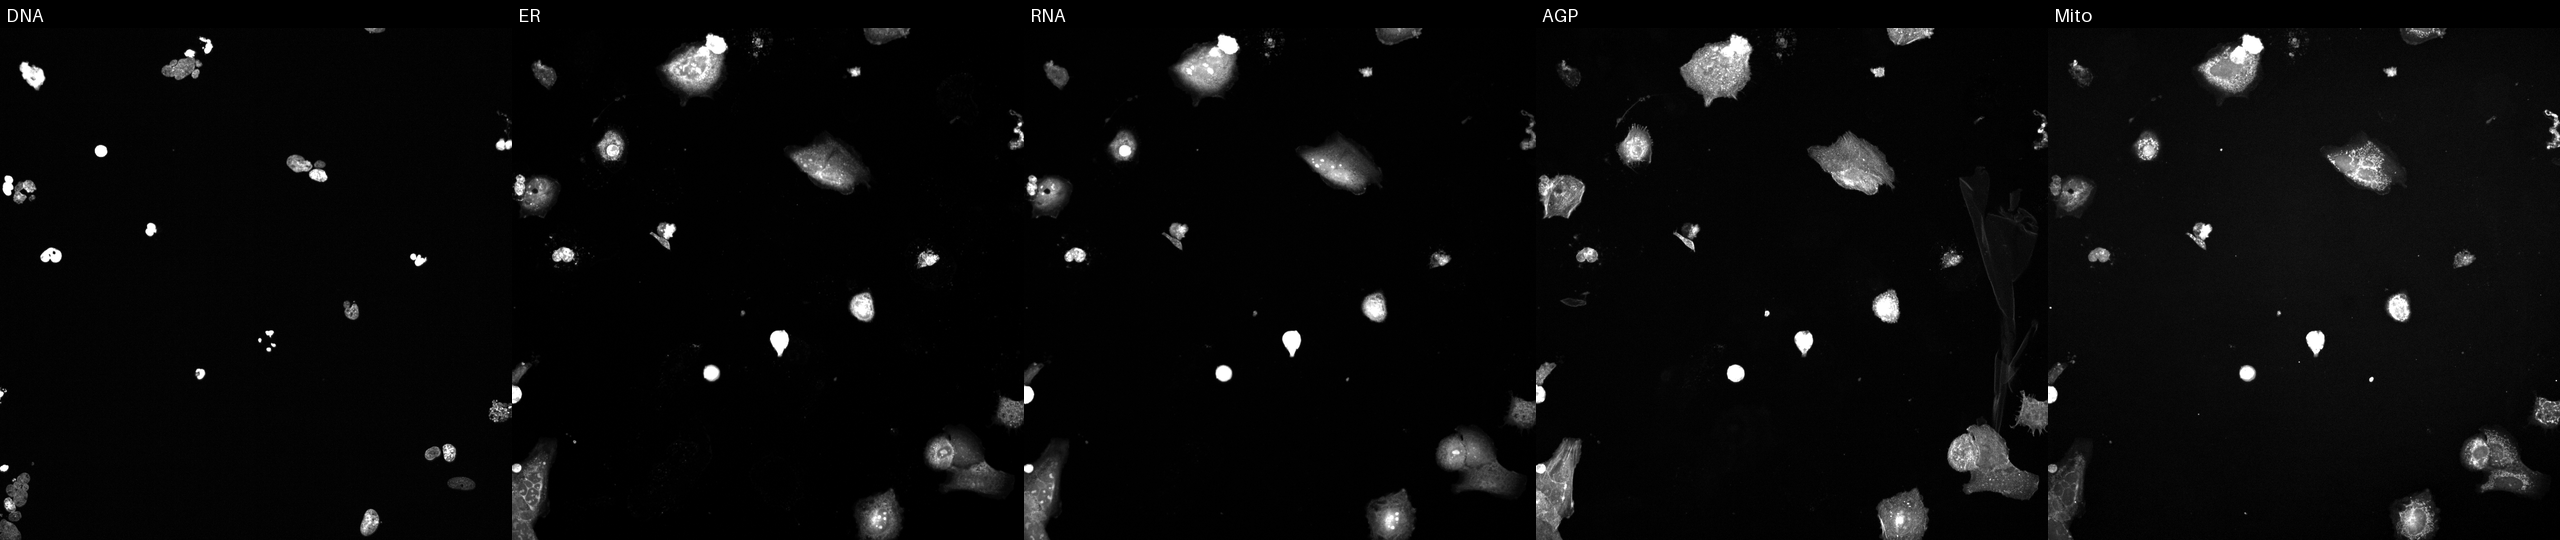
The five panels, left to right, show DNA (nuclei); ER (endoplasmic reticulum); RNA (nucleoli and cytoplasmic RNA); AGP (actin cytoskeleton, Golgi, and plasma membrane); Mito (mitochondria). U2OS osteosarcoma cells perturbed with a small-molecule compound (InChIKey IAKHMKGGTNLKSZ-UHFFFAOYSA-N). Cell Painting assay, JUMP-CP dataset.